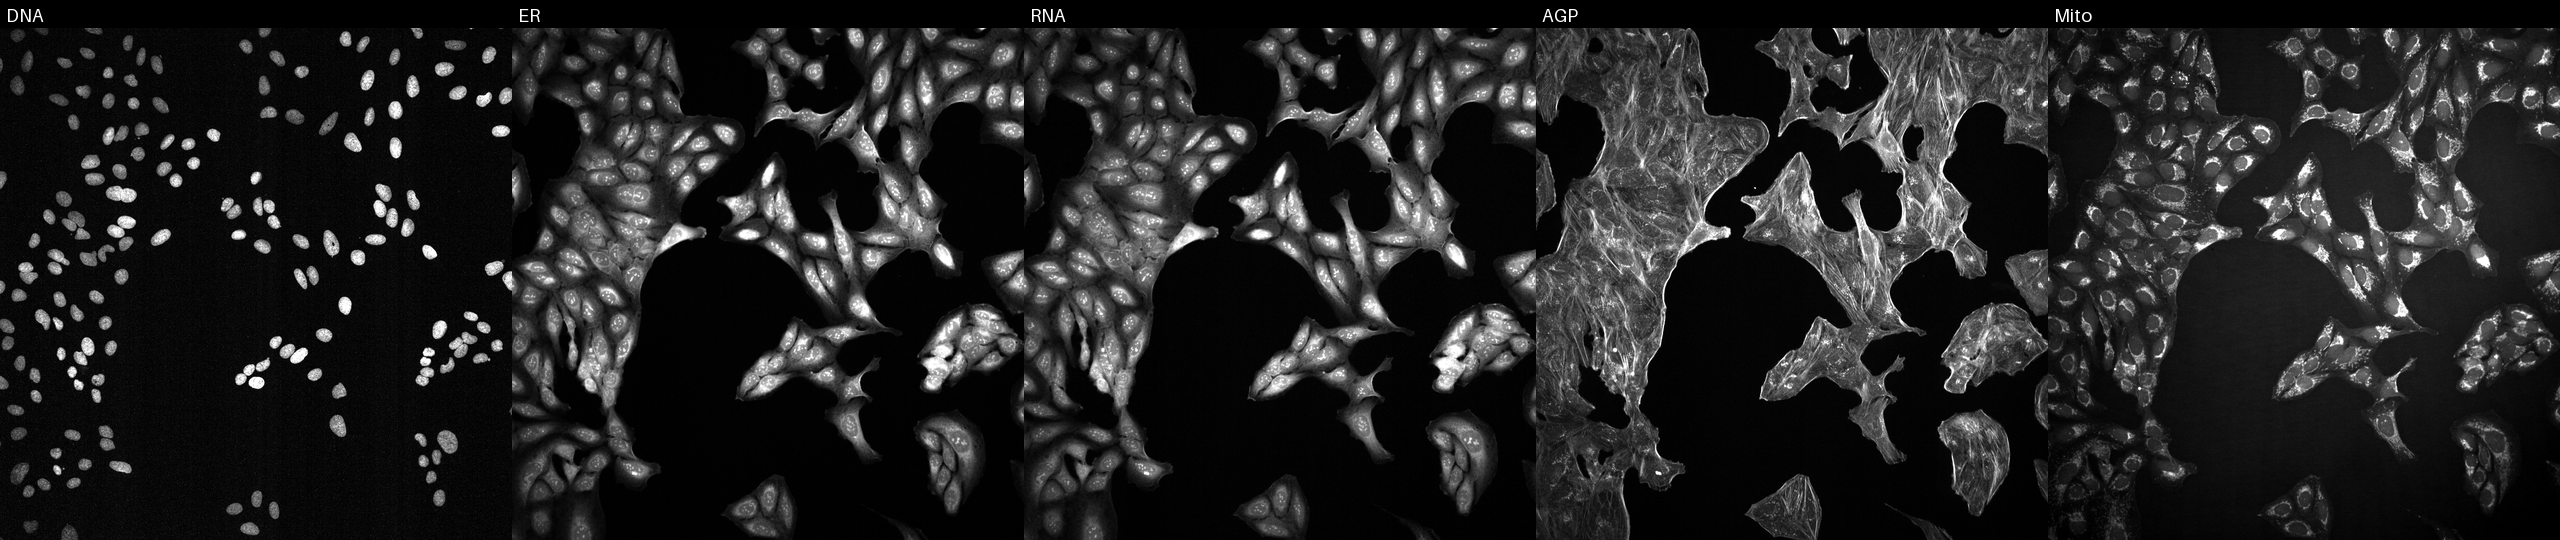
Five-channel Cell Painting image of U2OS cells treated with a small-molecule compound (InChIKey JDVVGAQPNNXQDW-UHFFFAOYSA-N) (JUMP id JCP2022_039116). The five panels, left to right, show DNA, ER, RNA, AGP, and Mito.